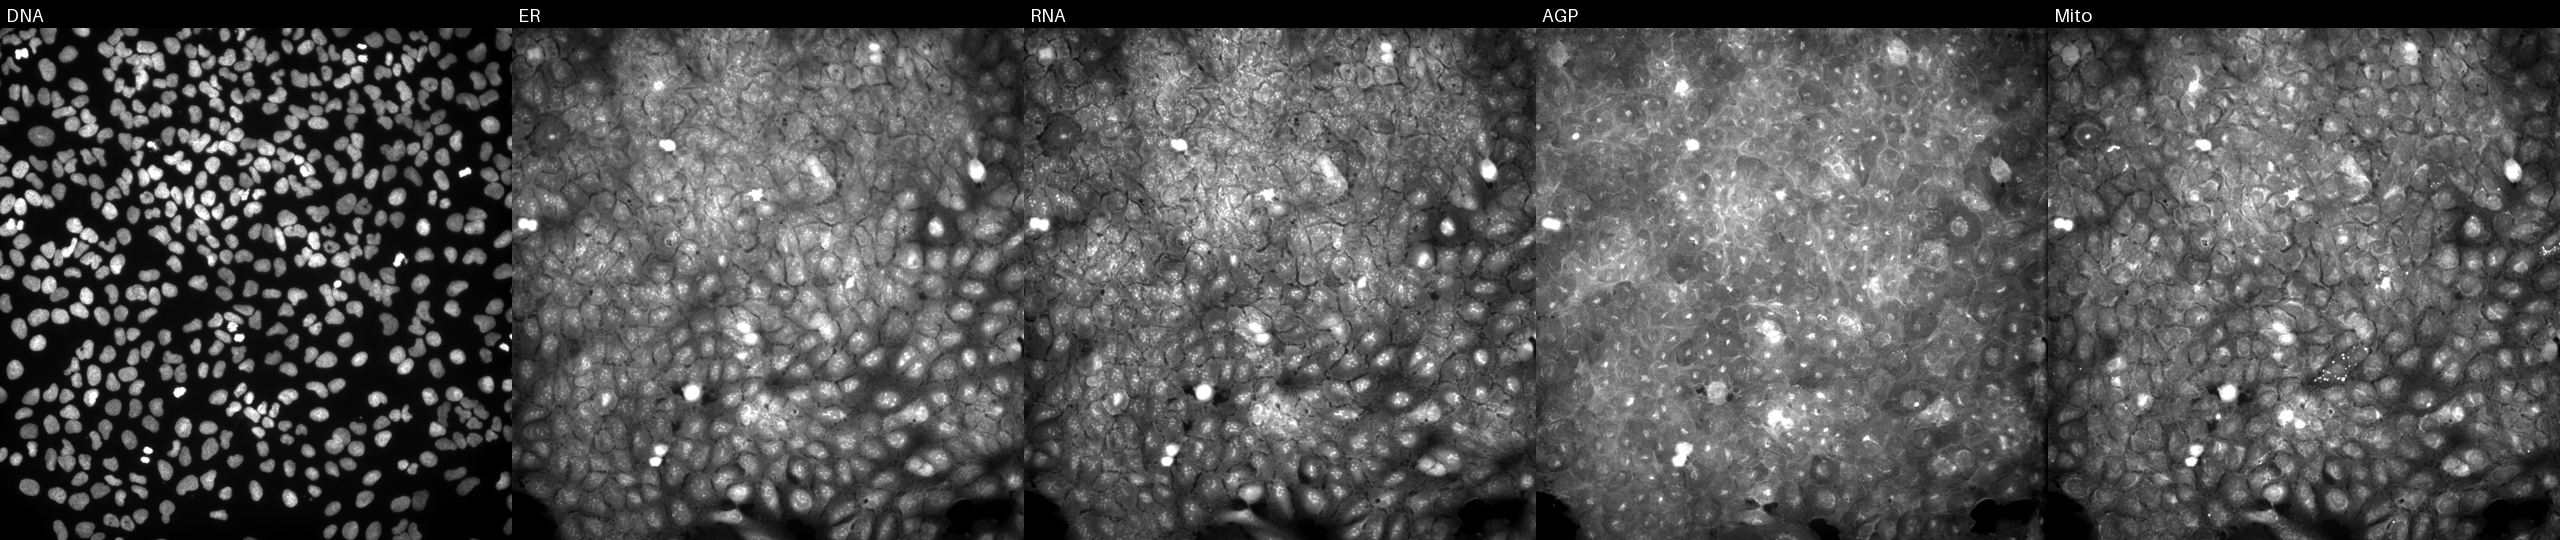
High-content fluorescence microscopy (Cell Painting). Cell line: U2OS. Perturbation: exposed to a small-molecule compound (InChIKey ISDHIIZDAICTJY-UHFFFAOYSA-N) [SMILES: COc1ccc(-n2c(CNC(=O)c3cccs3)n[nH]c2=S)cc1]. From left to right: DNA (nuclei); ER (endoplasmic reticulum); RNA (nucleoli and cytoplasmic RNA); AGP (actin cytoskeleton, Golgi, and plasma membrane); Mito (mitochondria).